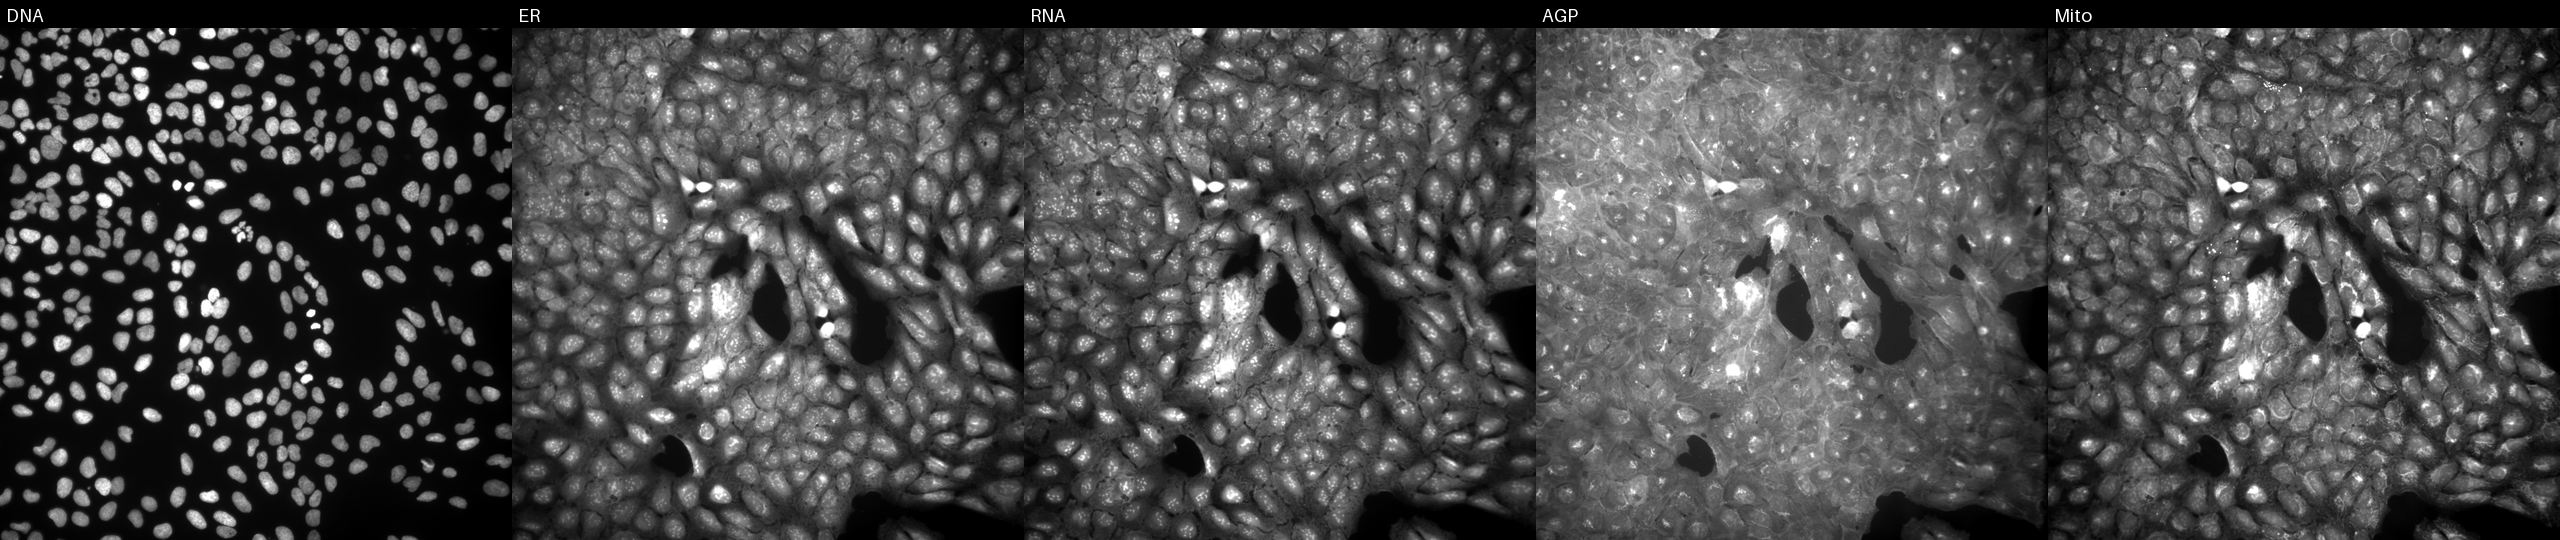
JUMP Cell Painting — COMPOUND plate. U2OS cells exposed to a small-molecule compound (InChIKey ILIOLFTVDZBWQL-UHFFFAOYSA-N) [SMILES: O=C(NCC1c2ccccc2CCN1C(=O)CN1CCOCC1)C1CCCCC1] (JUMP id JCP2022_035797). Panels show, left to right, Hoechst 33342, concanavalin A, SYTO 14, phalloidin and WGA, MitoTracker.